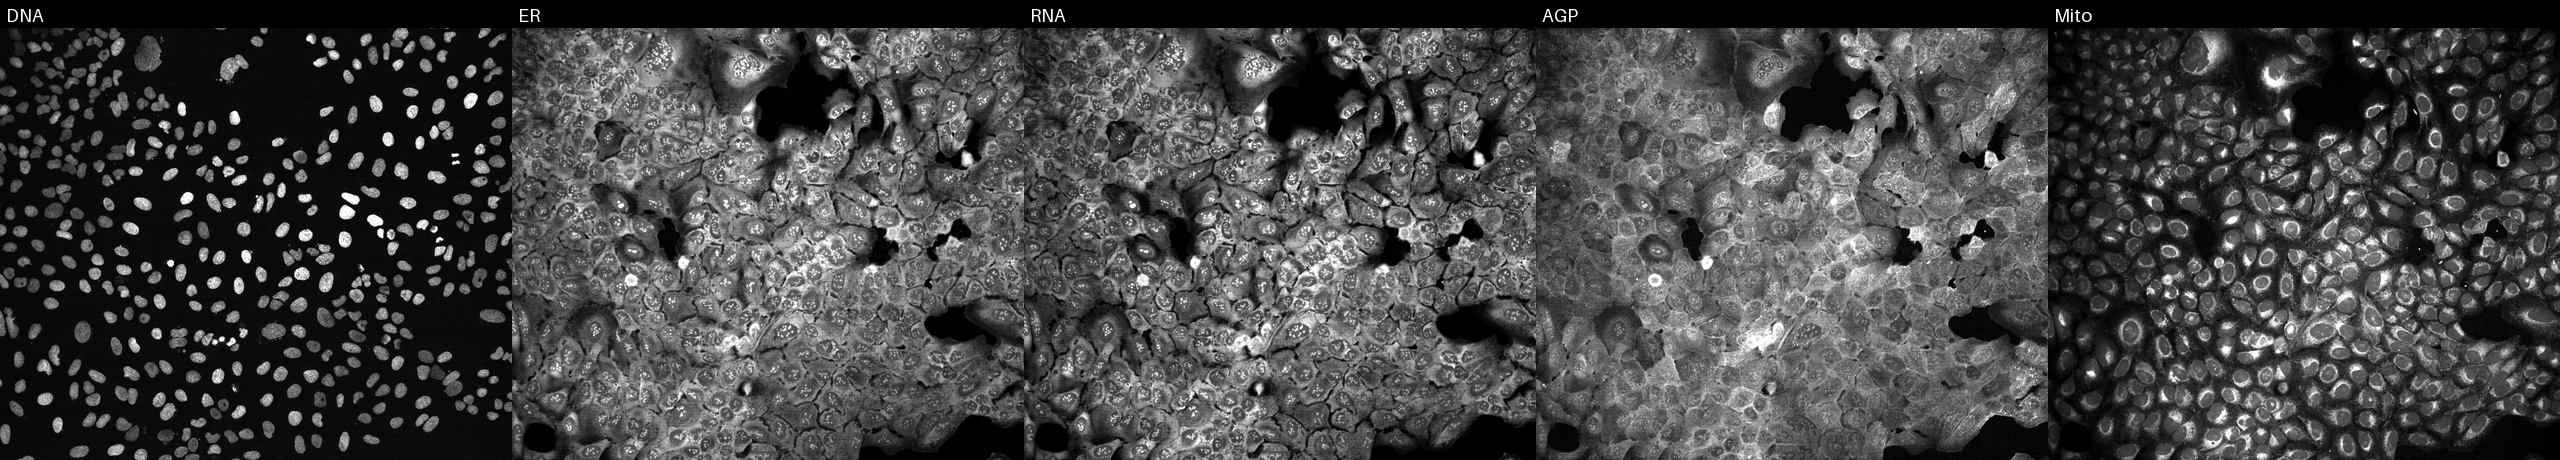
This image strip shows the five Cell Painting channels for a single field of U2OS cells with OSMR knocked out by CRISPR. Channels (left→right): DNA (nuclei); ER (endoplasmic reticulum); RNA (nucleoli and cytoplasmic RNA); AGP (actin cytoskeleton, Golgi, and plasma membrane); Mito (mitochondria).